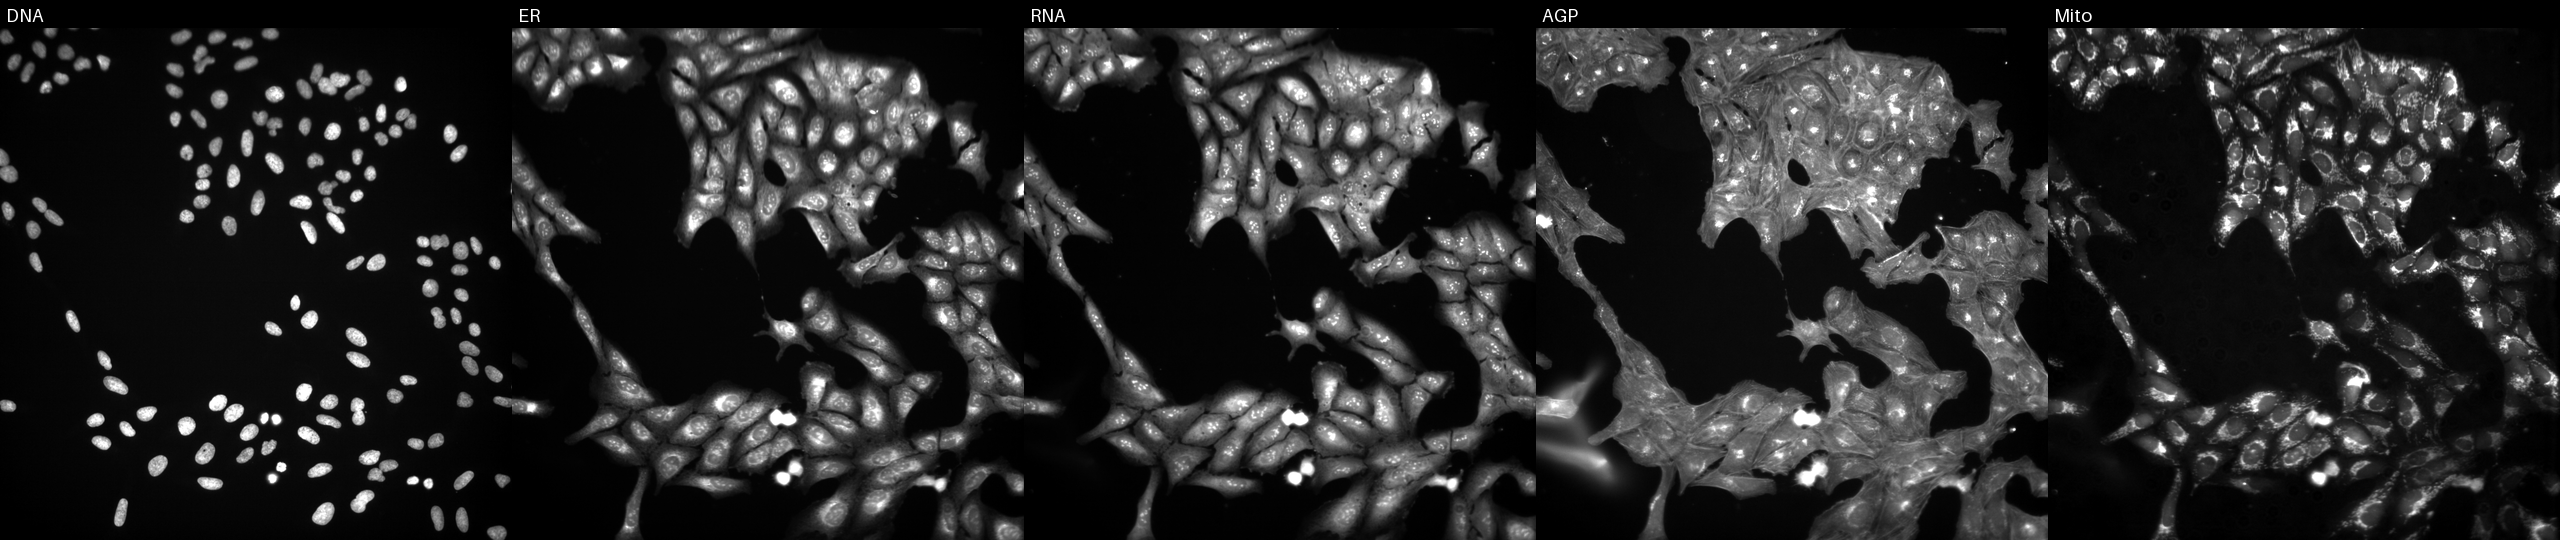
U2OS cells, Cell Painting assay, treated with DMSO vehicle only (negative control) (JUMP id JCP2022_033924). From left to right: Hoechst 33342, concanavalin A, SYTO 14, phalloidin and WGA, MitoTracker. Each panel is percentile-stretched 16-bit fluorescence. Source 3, plate BR5867b3, well A02.